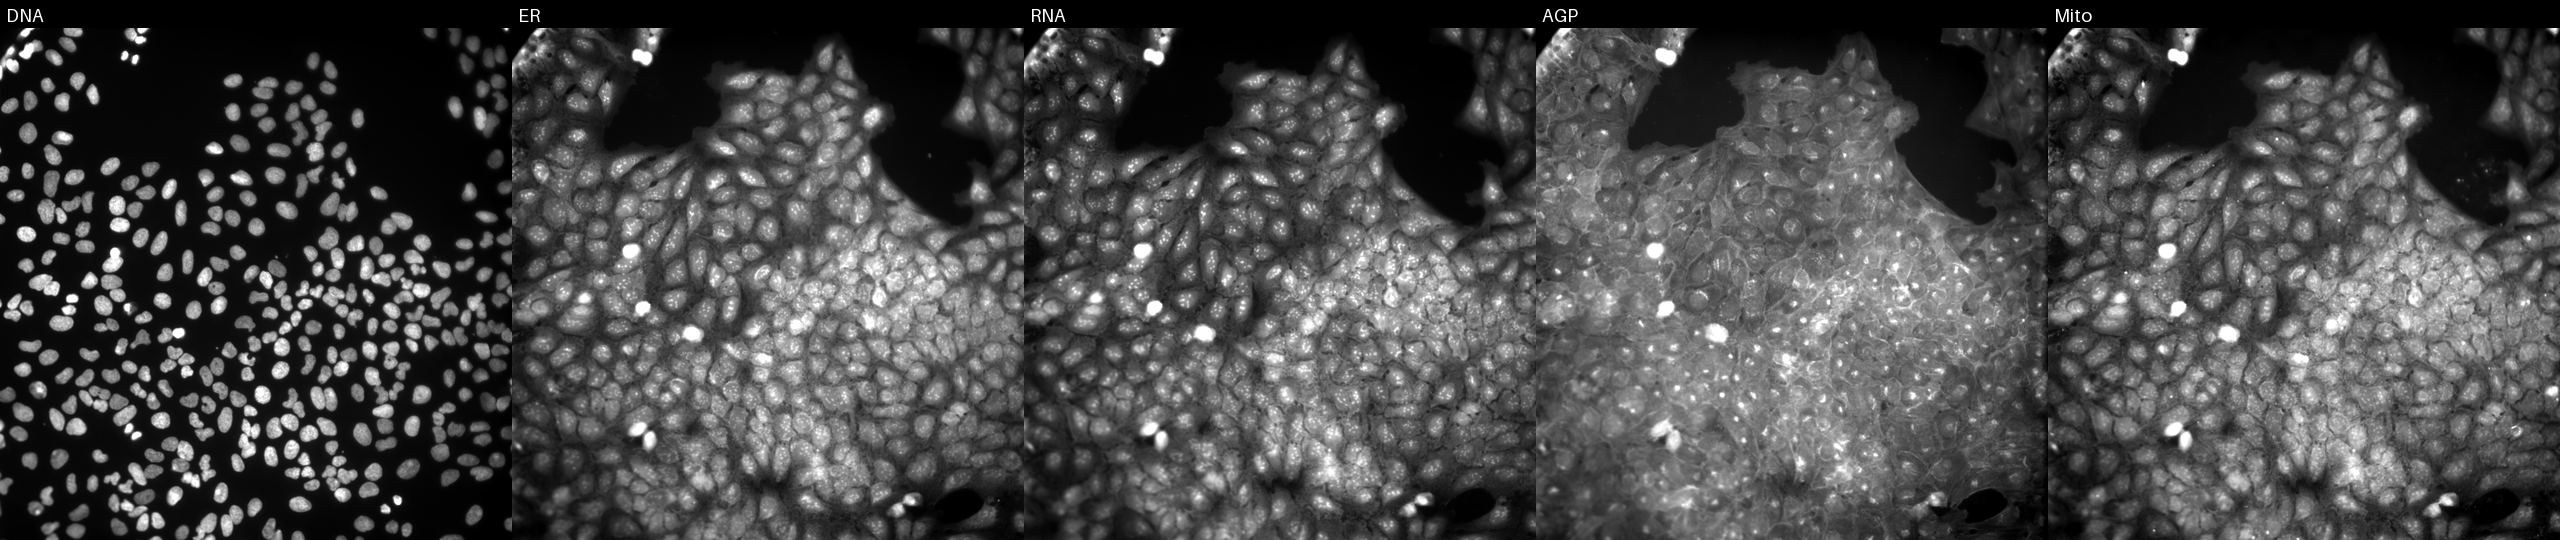
Five-channel Cell Painting image of U2OS cells treated with a small-molecule compound (InChIKey YHDYZOXFYCUOQL-UHFFFAOYSA-N) [SMILES: COc1cc(COc2ccc3c(C)c(CC(=O)O)c(=O)oc3c2C)cc(OC)c1OC] (JUMP id JCP2022_108412). Channels (left→right): Hoechst 33342, concanavalin A, SYTO 14, phalloidin and WGA, MitoTracker.